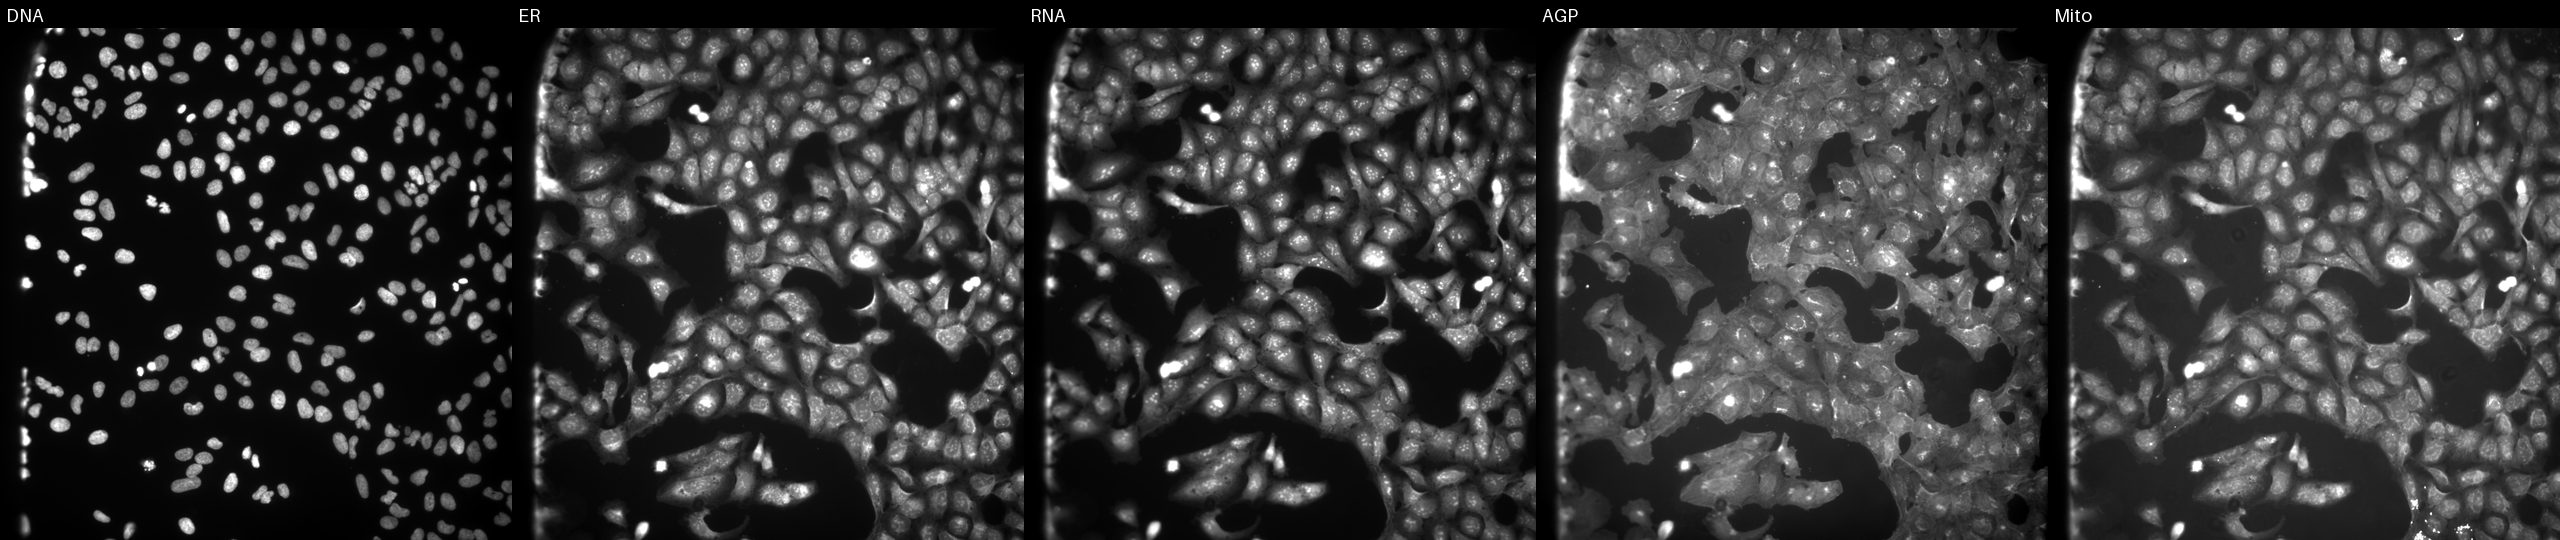
Panels show, left to right, DNA, ER, RNA, AGP, and Mito. U2OS osteosarcoma cells exposed to the positive-control compound NVS-PAK1-1. Cell Painting assay, JUMP-CP dataset. Source 9, plate GR00003382, well V01.